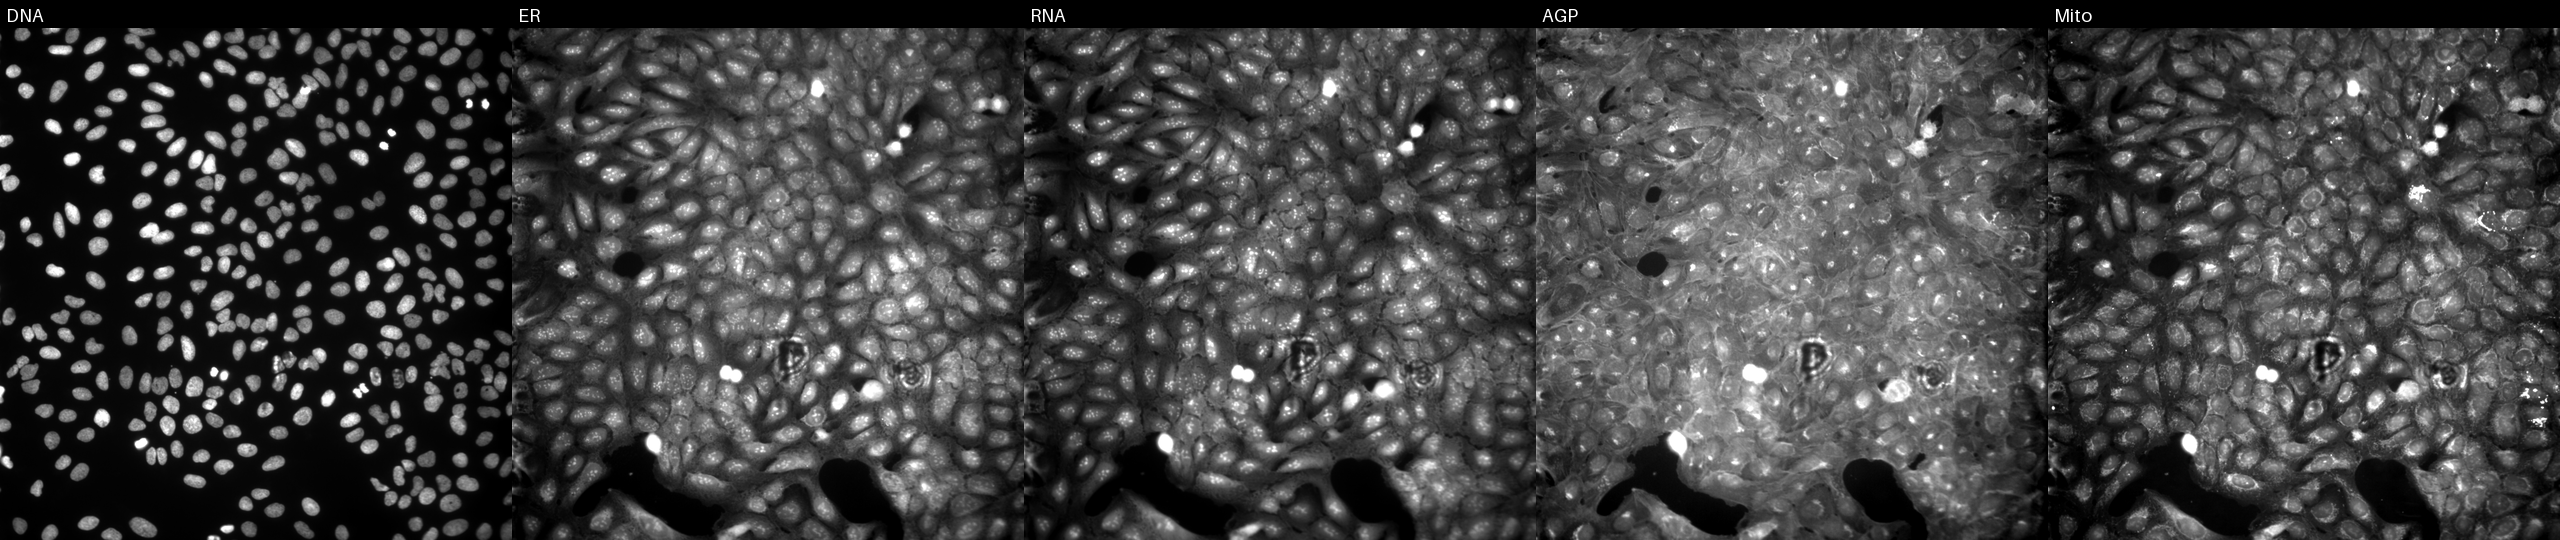
JUMP Cell Painting — COMPOUND plate. U2OS cells treated with a small-molecule compound (InChIKey MVYHLVNPNPHADK-UHFFFAOYSA-N) [SMILES: COc1ccc(CCN2C(=O)CSC2c2ccc([N+](=O)[O-])cc2)cc1OC]. Panels show, left to right, DNA (nuclei); ER (endoplasmic reticulum); RNA (nucleoli and cytoplasmic RNA); AGP (actin cytoskeleton, Golgi, and plasma membrane); Mito (mitochondria). Source 9, plate GR00003381, well A28.